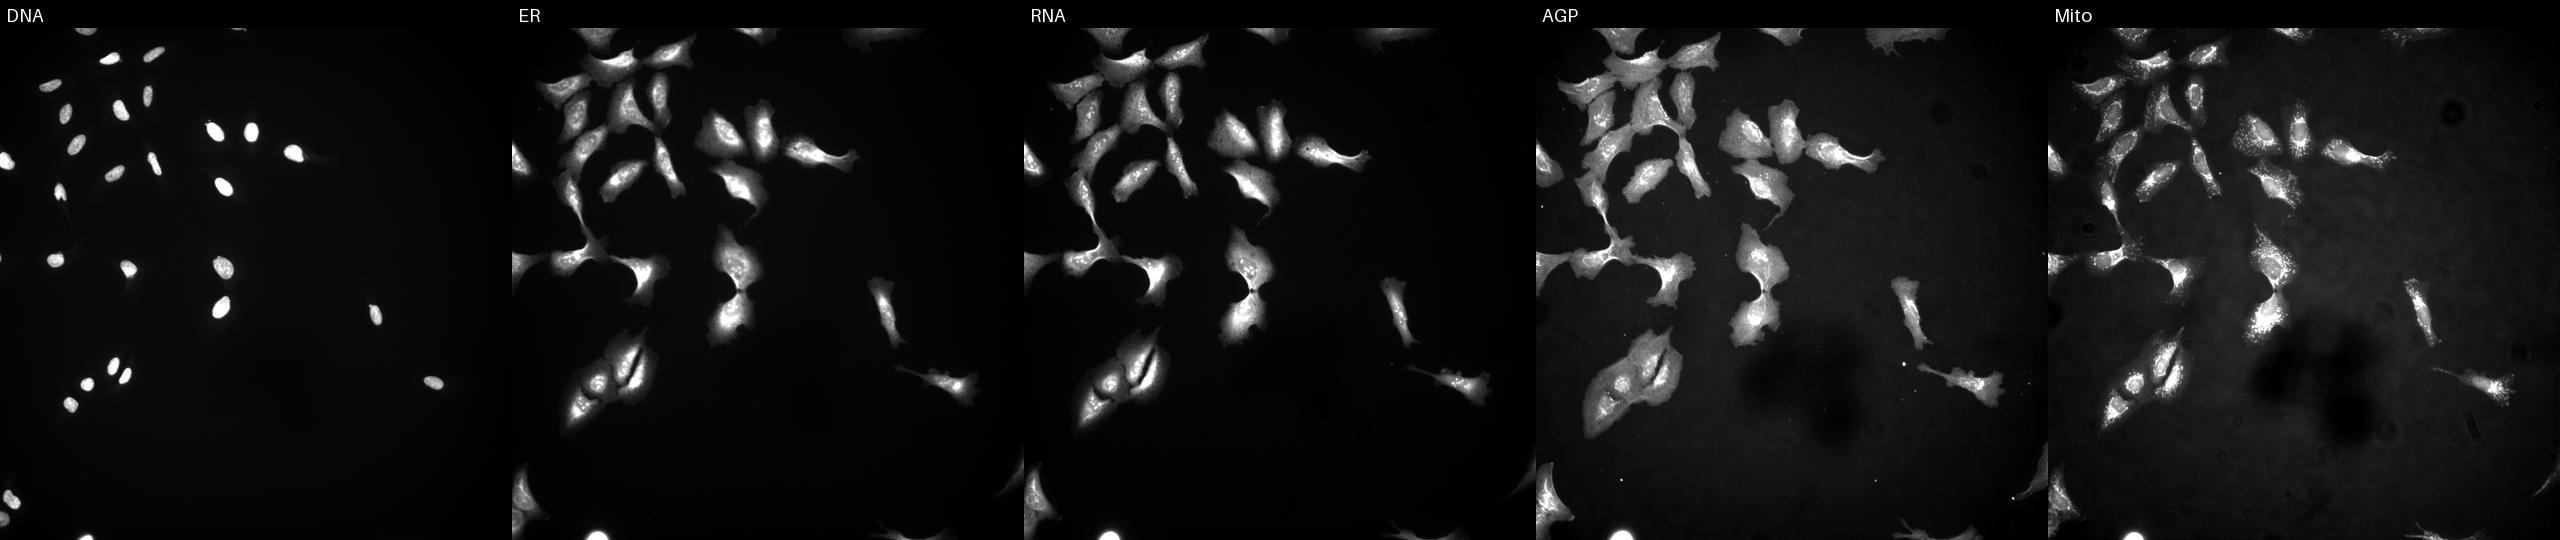
The five panels, left to right, show Hoechst 33342, concanavalin A, SYTO 14, phalloidin and WGA, MitoTracker. U2OS osteosarcoma cells with DAPL1 overexpressed (ORF). Cell Painting assay, JUMP-CP dataset. Source 4, plate BR00124790, well K16.